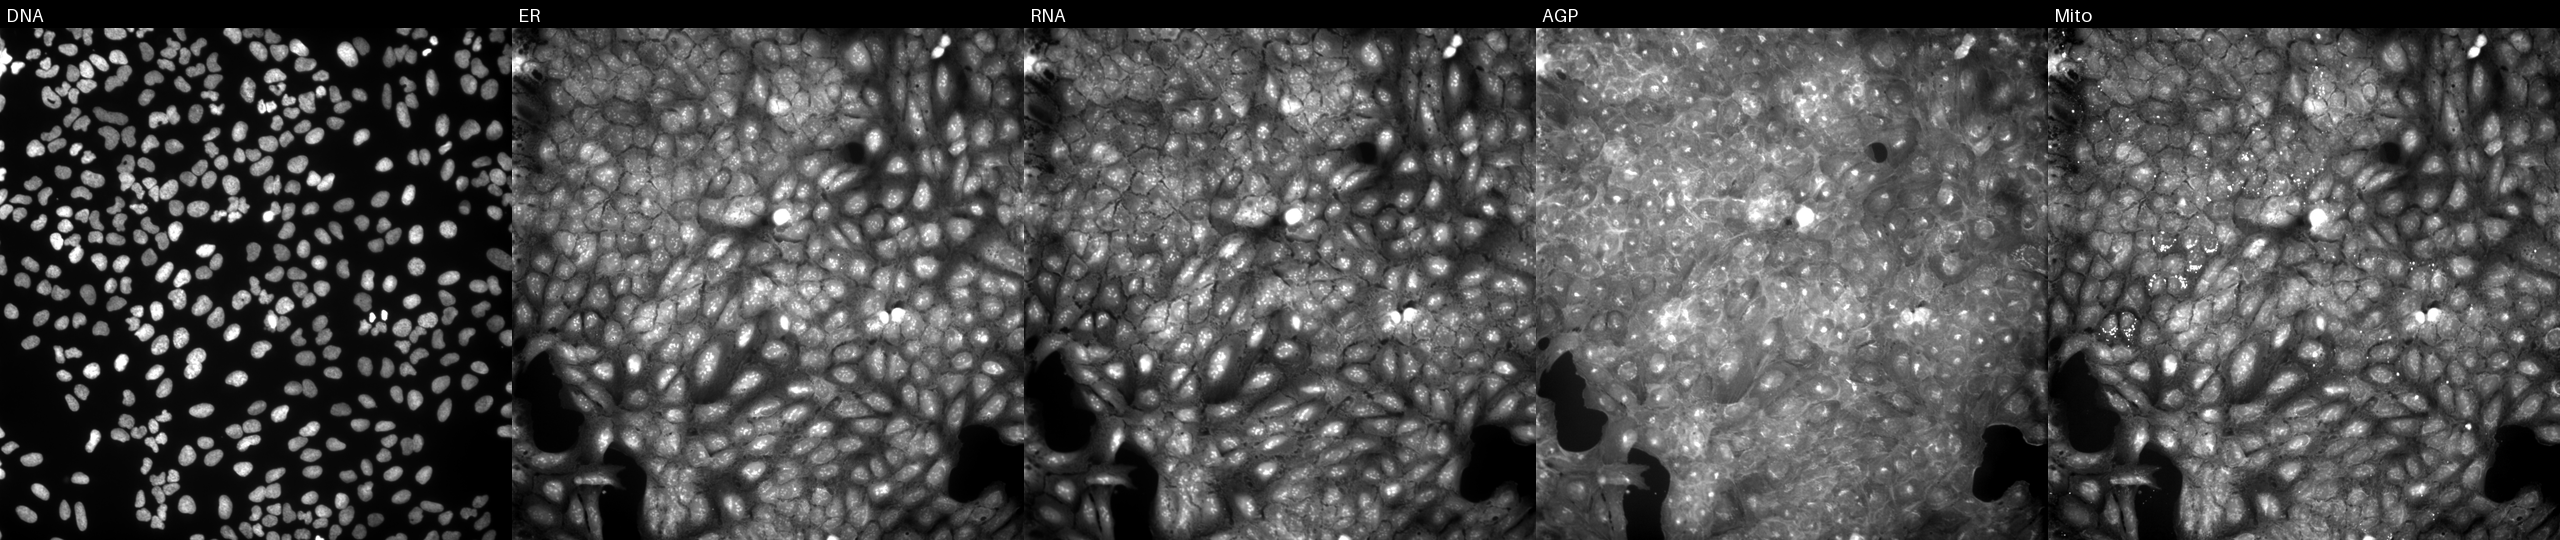
U2OS cells, Cell Painting assay, exposed to the positive-control compound quinidine. Panels show, left to right, DNA (nuclei); ER (endoplasmic reticulum); RNA (nucleoli and cytoplasmic RNA); AGP (actin cytoskeleton, Golgi, and plasma membrane); Mito (mitochondria). Each panel is percentile-stretched 16-bit fluorescence.